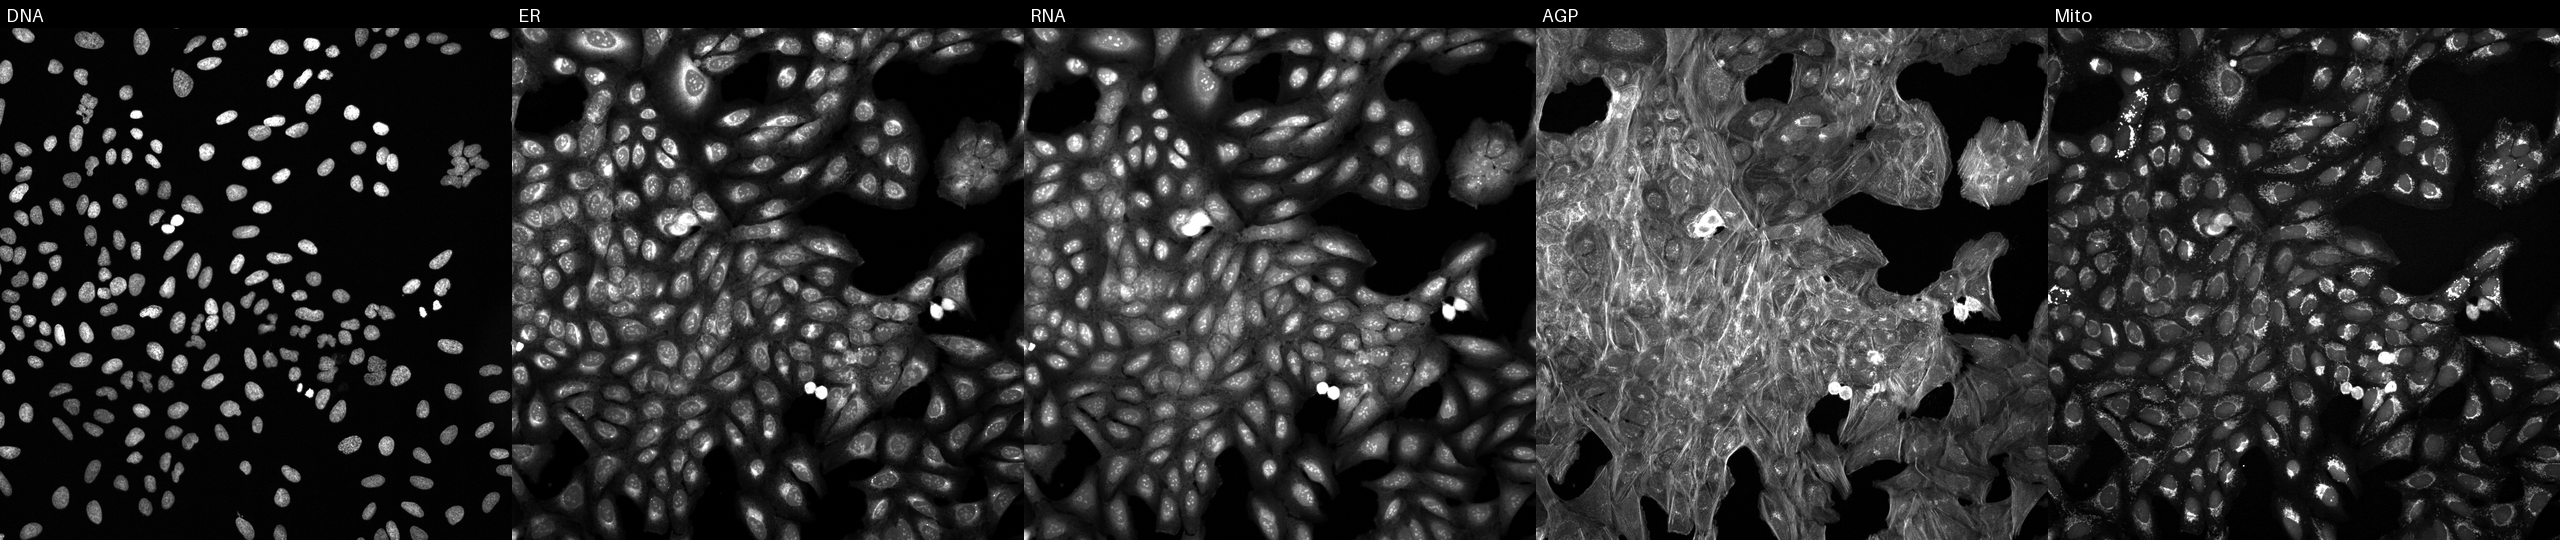
JUMP Cell Painting — COMPOUND plate. U2OS cells exposed to a small-molecule compound (InChIKey GNPKCLSOJXYXHM-UHFFFAOYSA-N) [SMILES: CNC(=O)Cn1nc(C)c2cnn(-c3ccc(C)c(C)c3)c2c1=O] (JUMP id JCP2022_026622). From left to right: DNA (nuclei); ER (endoplasmic reticulum); RNA (nucleoli and cytoplasmic RNA); AGP (actin cytoskeleton, Golgi, and plasma membrane); Mito (mitochondria). Source 6, plate 110000293083, well B11.